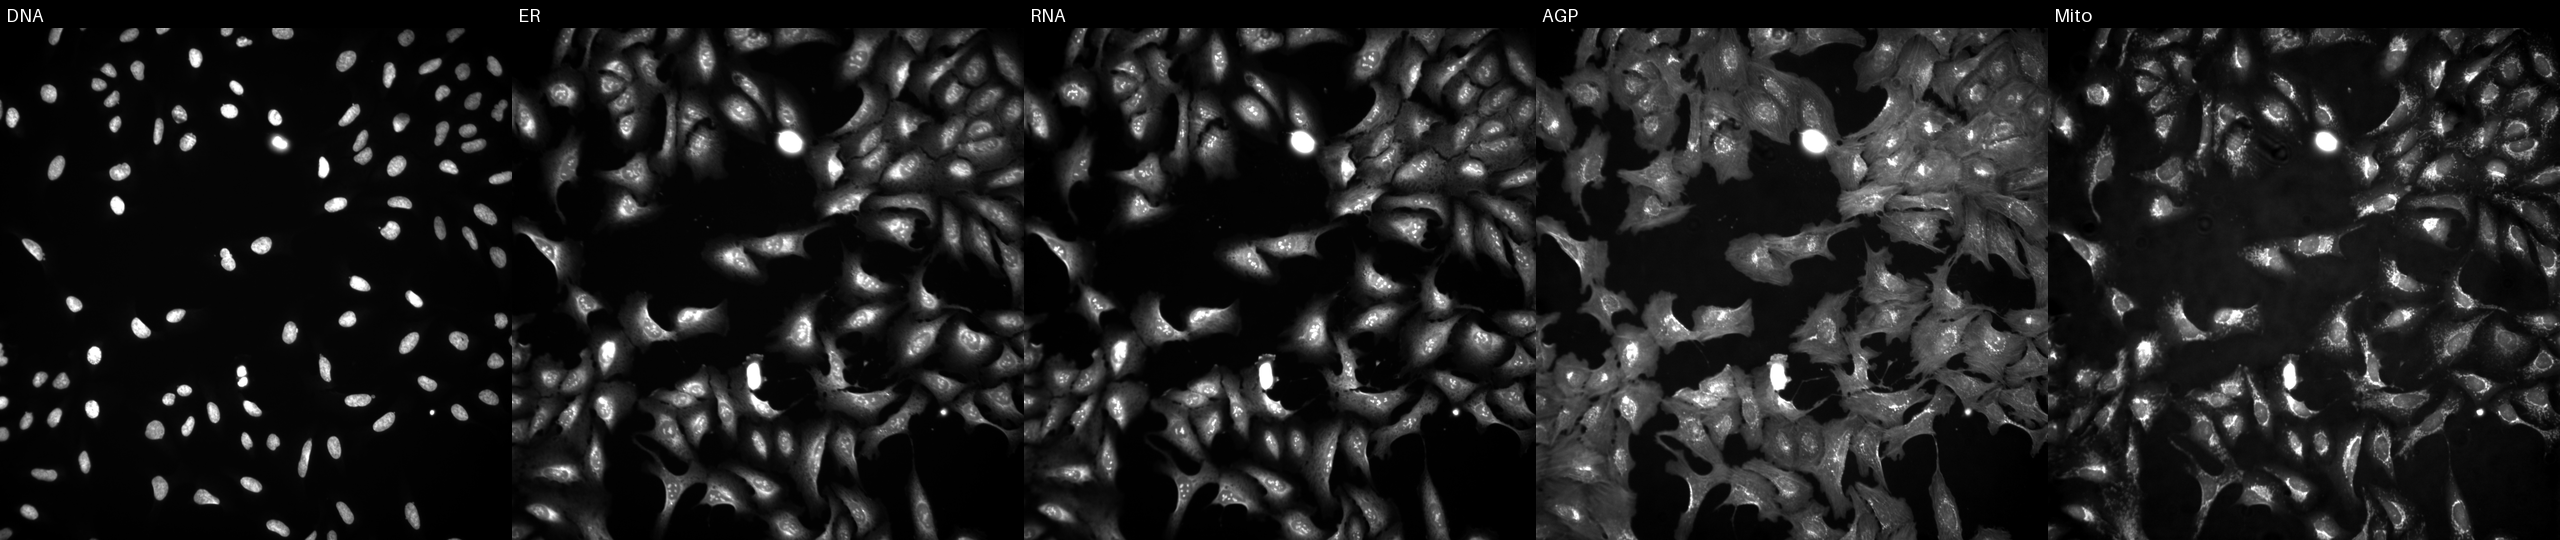
This image strip shows the five Cell Painting channels for a single field of U2OS cells with ATM overexpressed (ORF) (JUMP id JCP2022_909963). The five panels, left to right, show Hoechst 33342, concanavalin A, SYTO 14, phalloidin and WGA, MitoTracker.